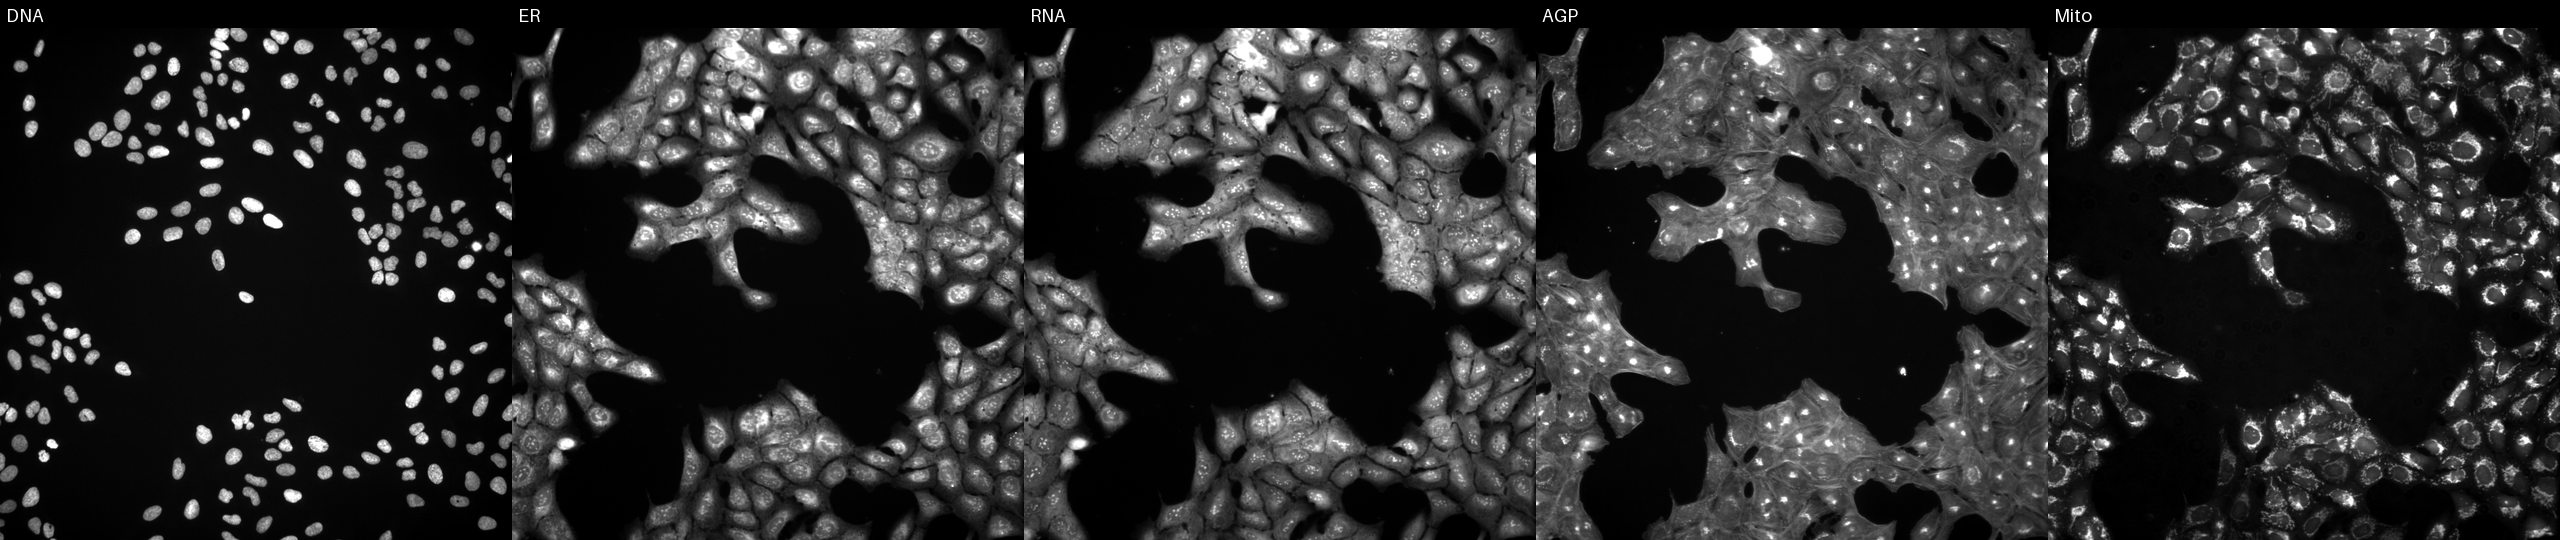
JUMP Cell Painting — TARGET2 plate. U2OS cells treated with a small-molecule compound (InChIKey NLSSUSRERAMBTA-UHFFFAOYSA-N) (JUMP id JCP2022_059825). From left to right: DNA, ER, RNA, AGP, and Mito.